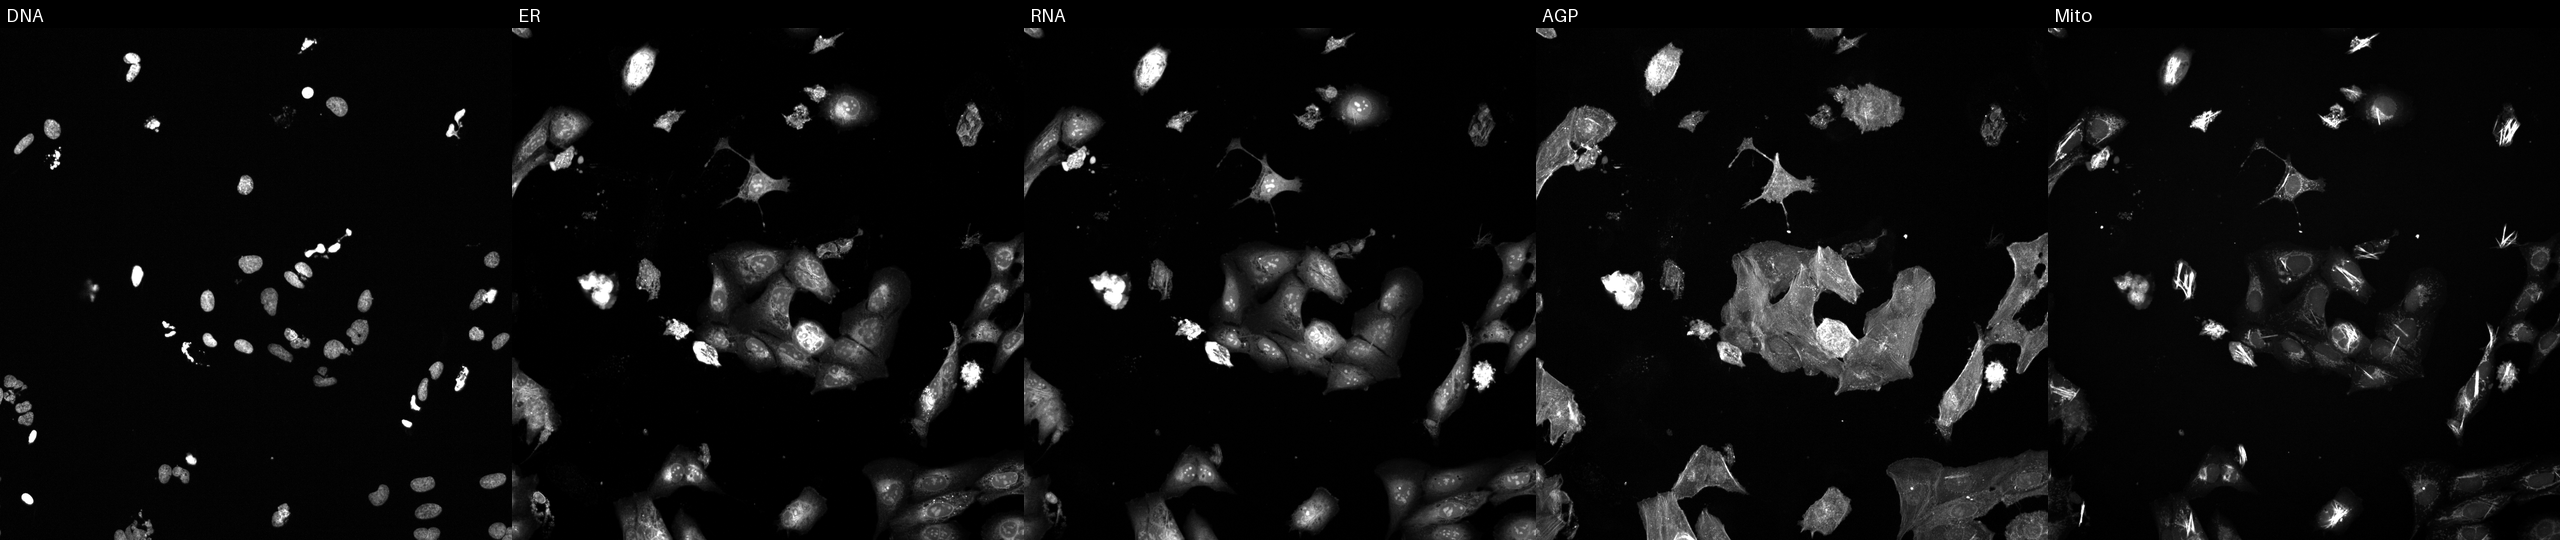
The five panels, left to right, show DNA (nuclei); ER (endoplasmic reticulum); RNA (nucleoli and cytoplasmic RNA); AGP (actin cytoskeleton, Golgi, and plasma membrane); Mito (mitochondria). U2OS osteosarcoma cells perturbed with a small-molecule compound (InChIKey VZYXBKXMPFLPLI-UHFFFAOYSA-N) [SMILES: Cc1nc(-c2noc(-c3ccccc3)n2)cn1CC(=O)Nc1ccccc1] (JUMP id JCP2022_097423). Cell Painting assay, JUMP-CP dataset. Source 6, plate 110000293082, well P10.